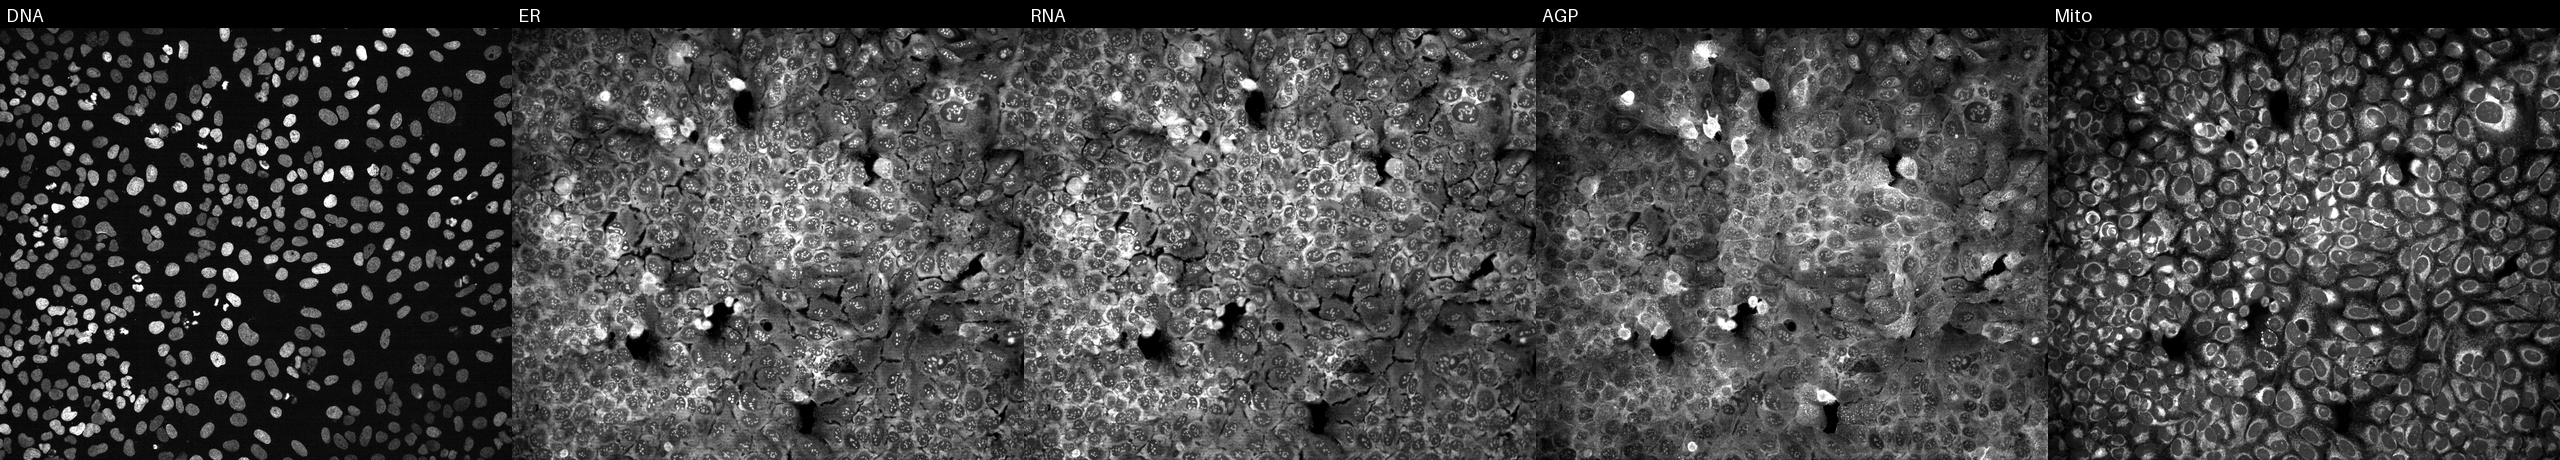
Five-channel Cell Painting image of U2OS cells following CRISPR knockout of DYNLL1. Panels show, left to right, Hoechst 33342, concanavalin A, SYTO 14, phalloidin and WGA, MitoTracker.